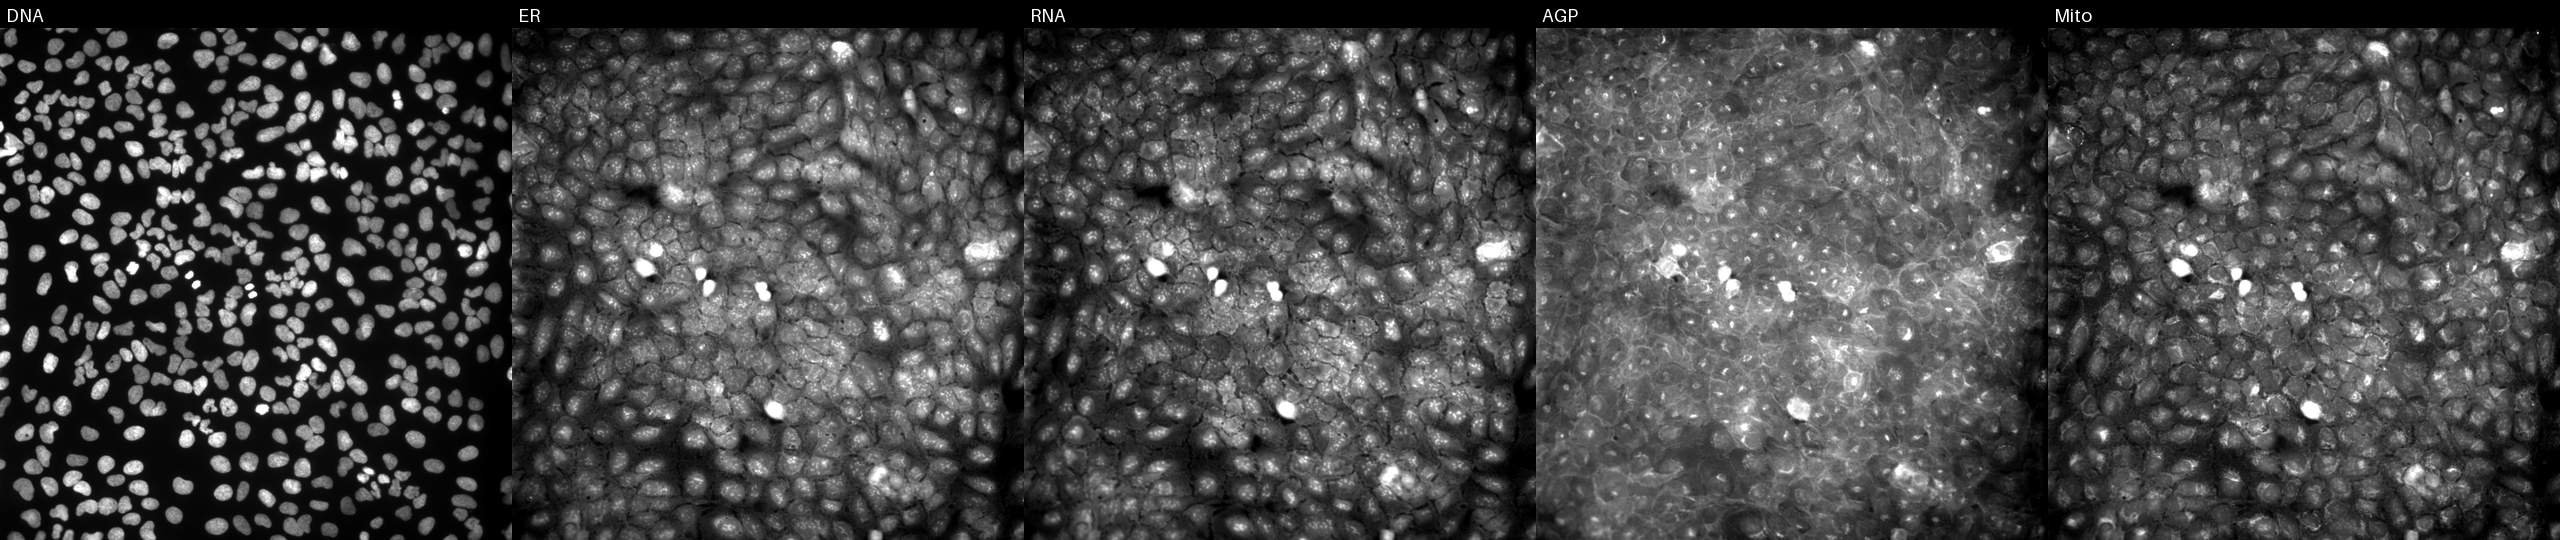
High-content fluorescence microscopy (Cell Painting). Cell line: U2OS. Perturbation: treated with a small-molecule compound [SMILES: C=CCn1c(COc2ccc(OC)cc2)nc2ccccc21] (JUMP id JCP2022_080796). Panels show, left to right, Hoechst 33342, concanavalin A, SYTO 14, phalloidin and WGA, MitoTracker.